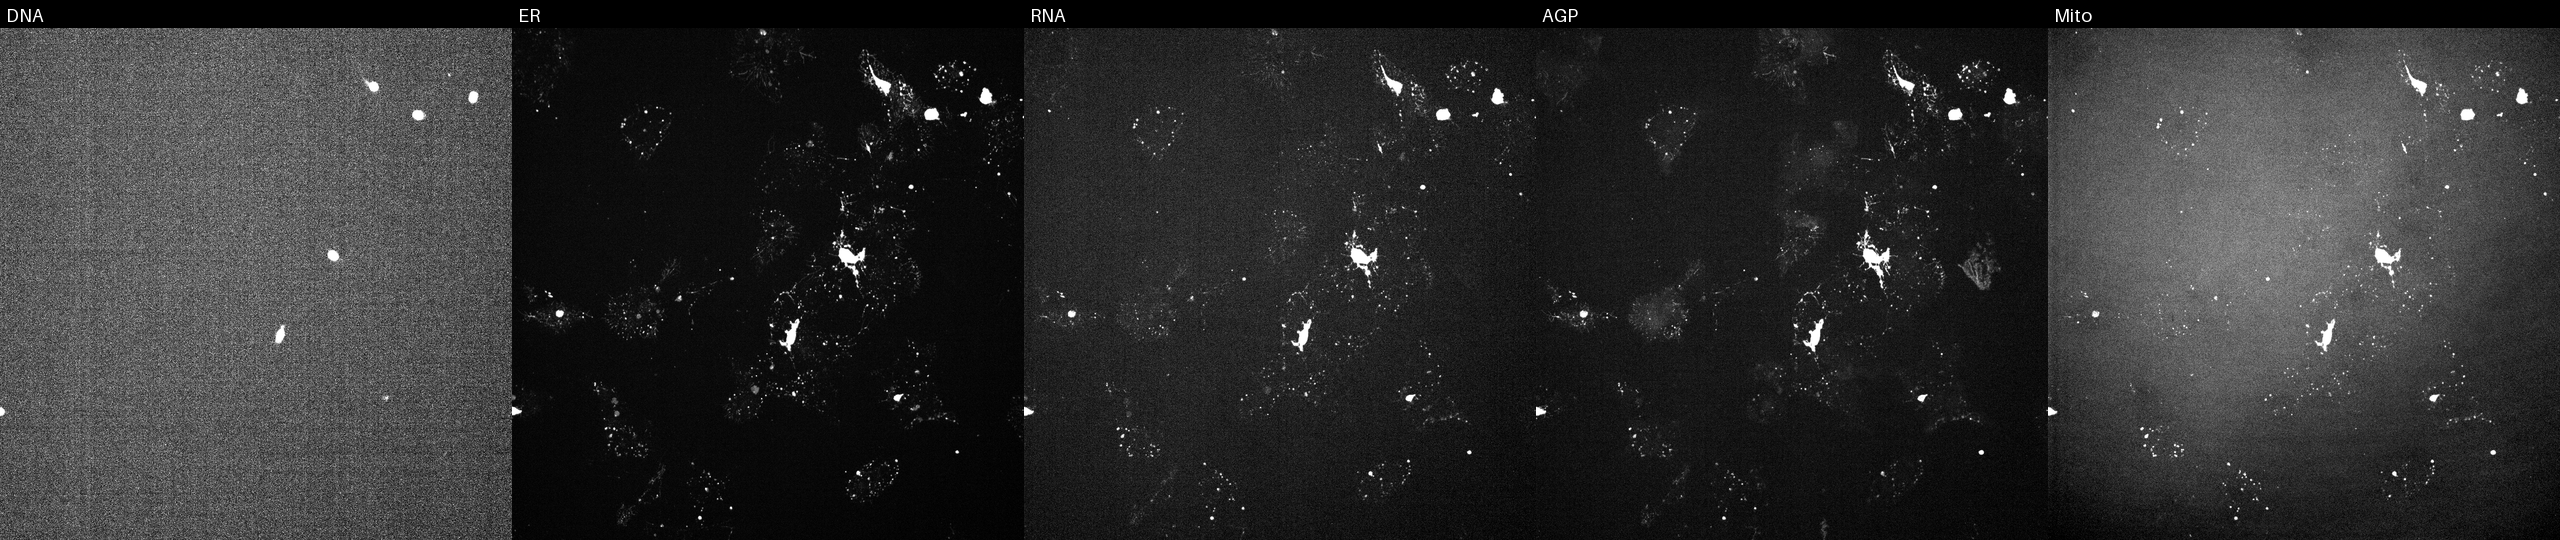
The five panels, left to right, show Hoechst 33342, concanavalin A, SYTO 14, phalloidin and WGA, MitoTracker. U2OS osteosarcoma cells treated with a small-molecule compound (InChIKey IAYGCINLNONXHY-UHFFFAOYSA-N). Cell Painting assay, JUMP-CP dataset. Source 6, plate 110000293081, well D11.